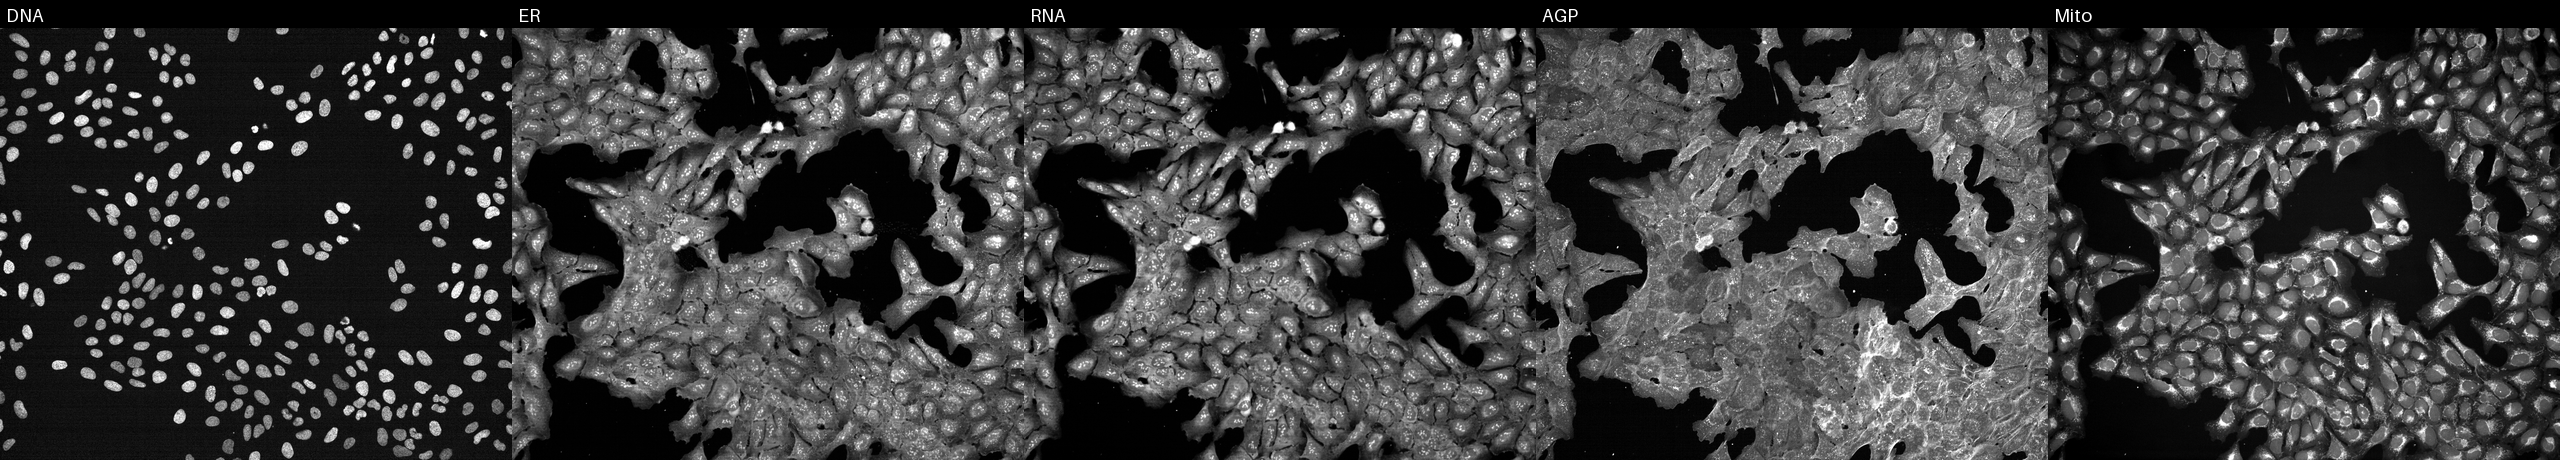
High-content fluorescence microscopy (Cell Painting). Cell line: U2OS. Perturbation: exposed to a small-molecule compound (InChIKey BGVLELSCIHASRV-UHFFFAOYSA-N) [SMILES: CCN1C(=CC(C)=O)Sc2ccc(OC)cc21] (JUMP id JCP2022_006270). Panels show, left to right, DNA (nuclei); ER (endoplasmic reticulum); RNA (nucleoli and cytoplasmic RNA); AGP (actin cytoskeleton, Golgi, and plasma membrane); Mito (mitochondria). Source 7, plate CP3-SC1-25, well F12.